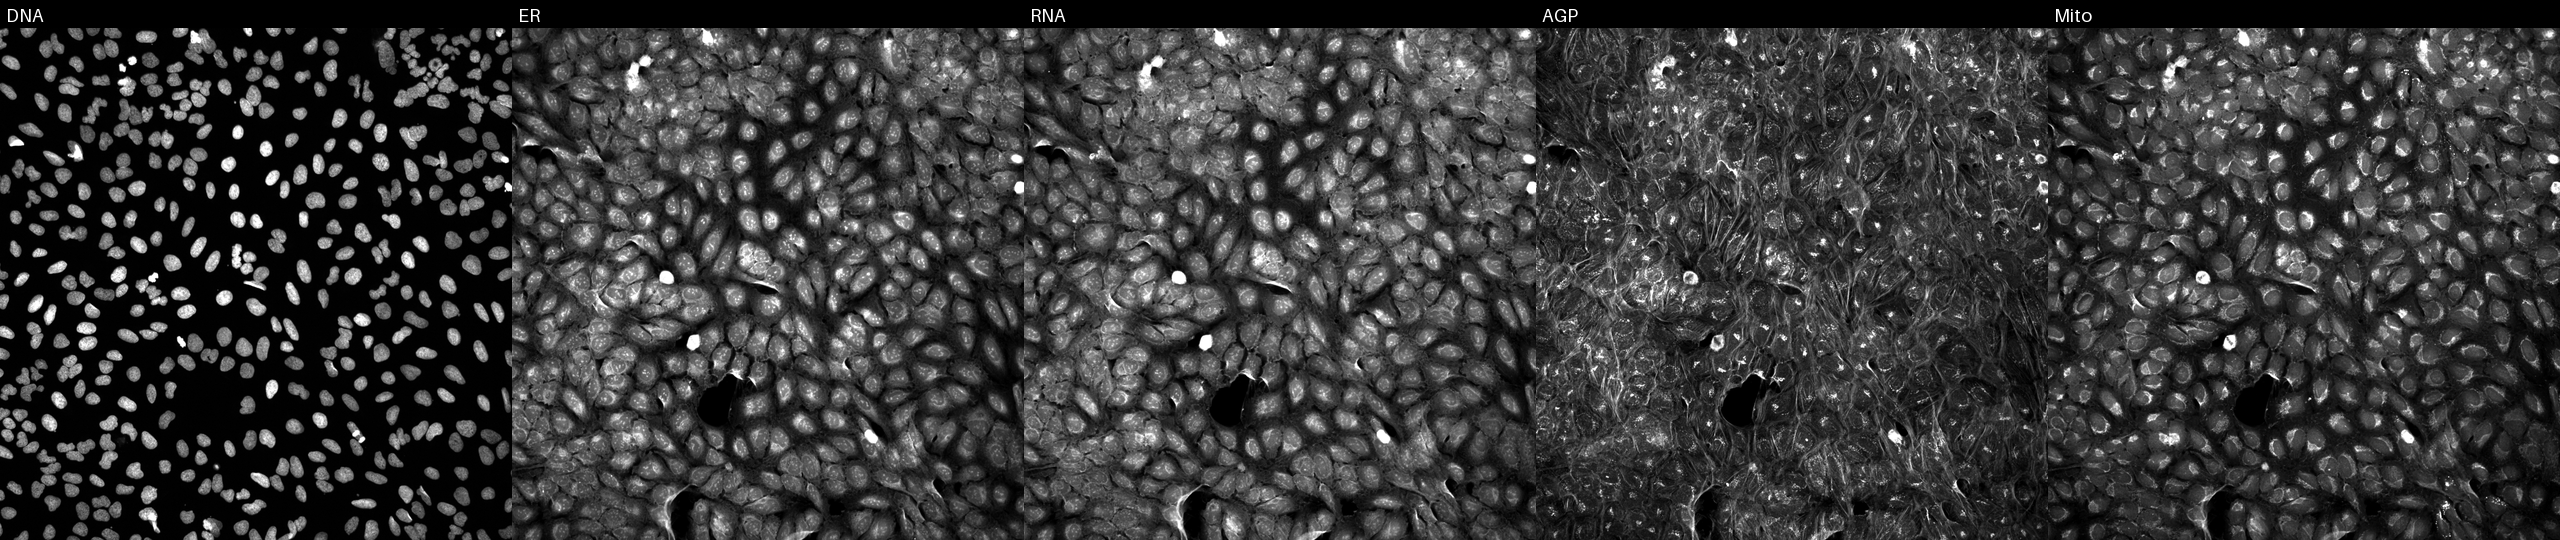
This image strip shows the five Cell Painting channels for a single field of U2OS cells exposed to a small-molecule compound (InChIKey XWCUTKBGKFRRDE-UHFFFAOYSA-N) (JUMP id JCP2022_106423). From left to right: DNA (nuclei); ER (endoplasmic reticulum); RNA (nucleoli and cytoplasmic RNA); AGP (actin cytoskeleton, Golgi, and plasma membrane); Mito (mitochondria). Source 5, plate APTJUM106, well P07.